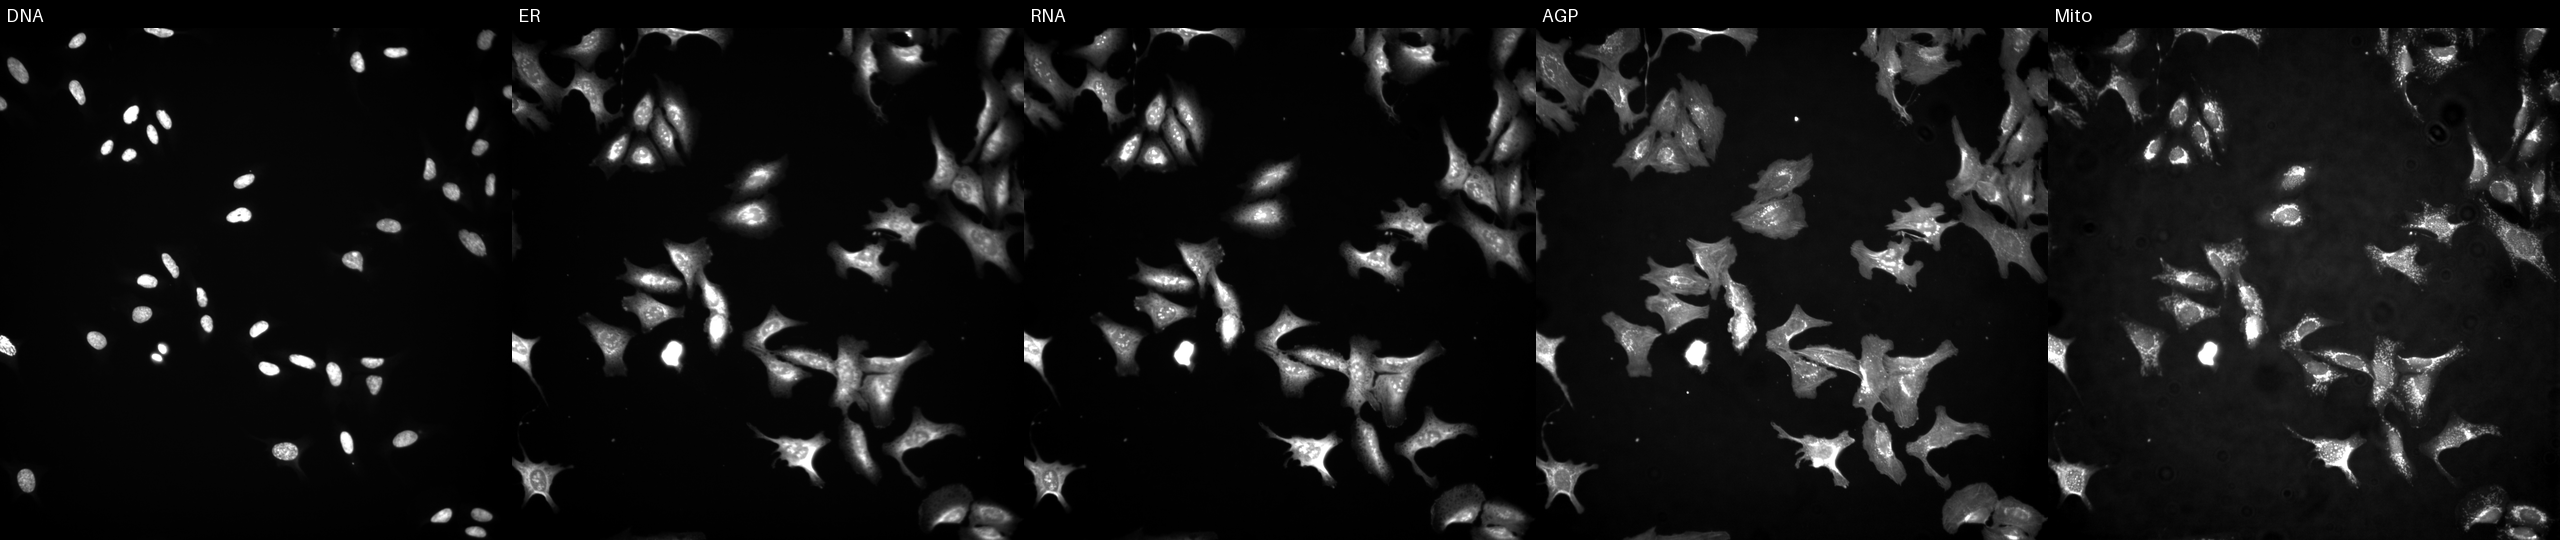
U2OS cells, Cell Painting assay, overexpressing SCYL1 via ORF transduction. From left to right: DNA (nuclei); ER (endoplasmic reticulum); RNA (nucleoli and cytoplasmic RNA); AGP (actin cytoskeleton, Golgi, and plasma membrane); Mito (mitochondria). Each panel is percentile-stretched 16-bit fluorescence. Source 4, plate BR00123945, well E23.